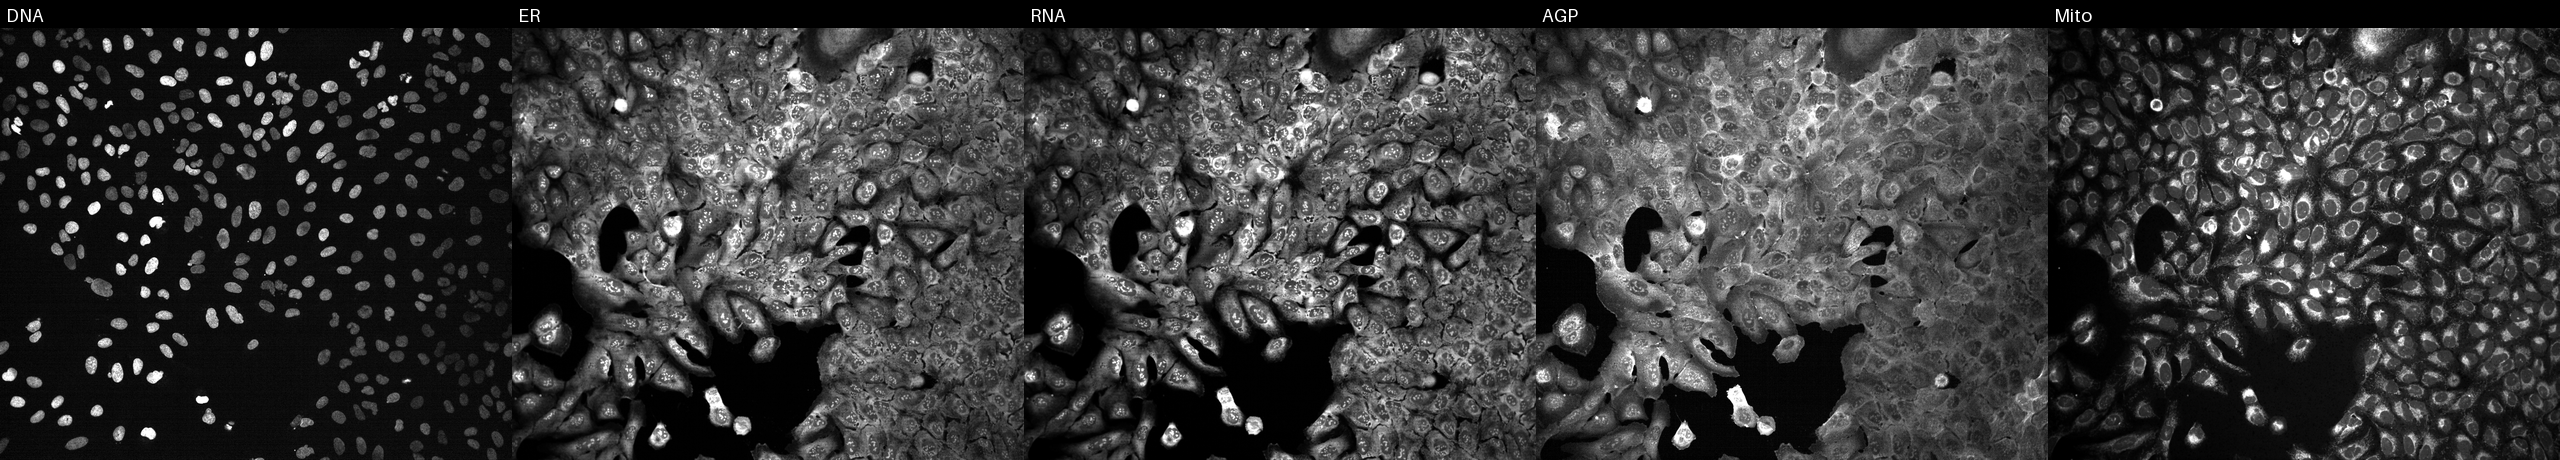
From left to right: Hoechst 33342, concanavalin A, SYTO 14, phalloidin and WGA, MitoTracker. U2OS osteosarcoma cells with IL11RA knocked out by CRISPR. Cell Painting assay, JUMP-CP dataset. Source 13, plate CP-CC9-R3-01, well D22.